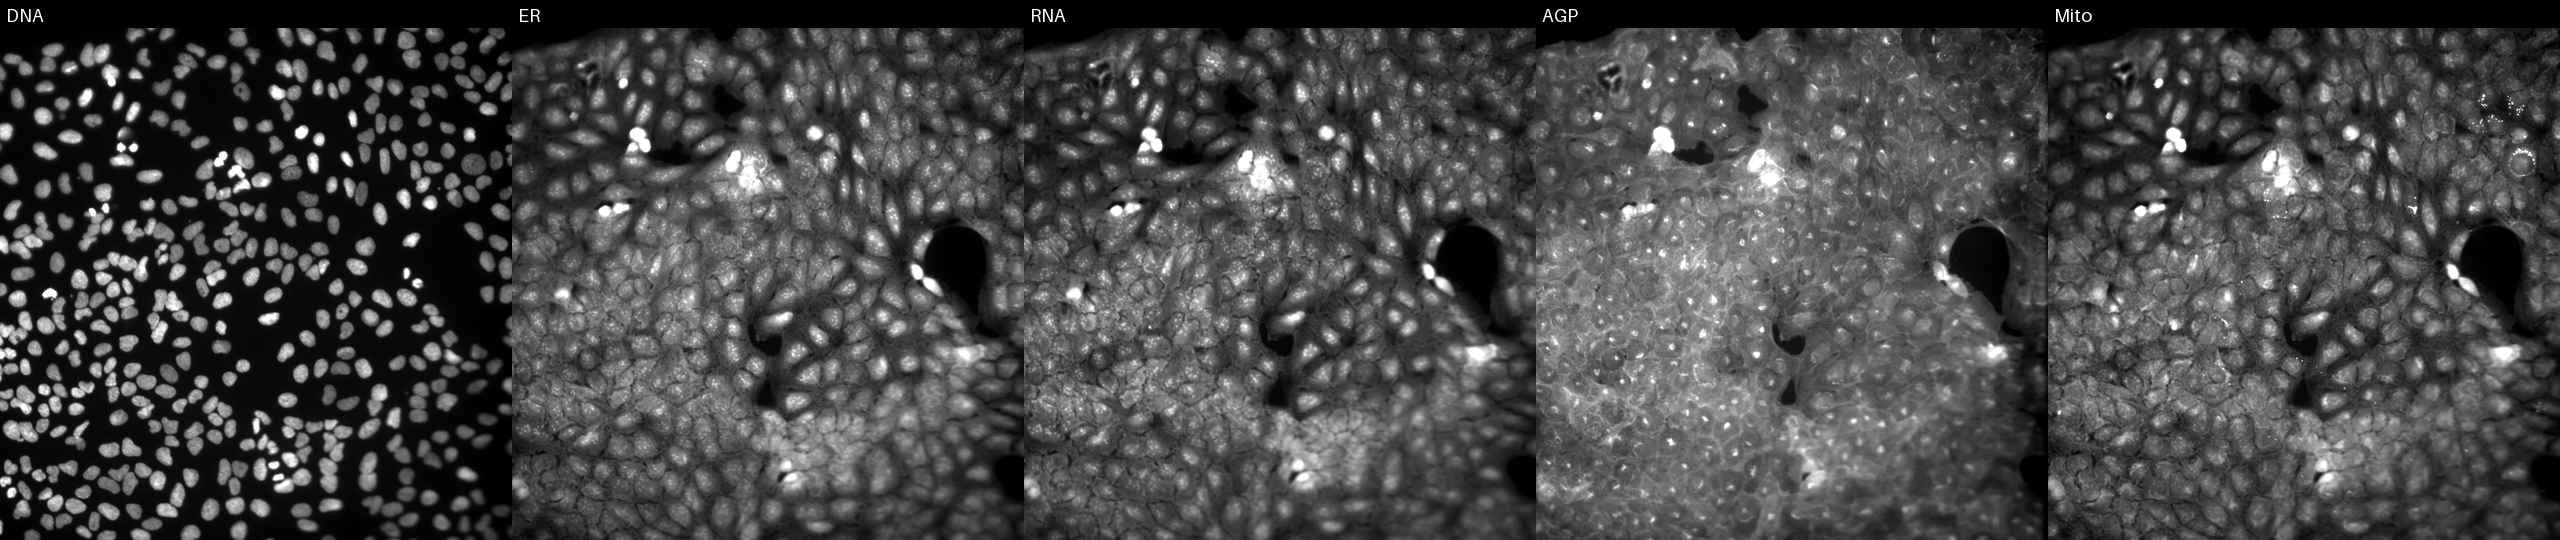
U2OS cells, Cell Painting assay, perturbed with a small-molecule compound (InChIKey GVXCRWWGHSLZJB-UHFFFAOYSA-N). Channels (left→right): Hoechst 33342, concanavalin A, SYTO 14, phalloidin and WGA, MitoTracker. Each panel is percentile-stretched 16-bit fluorescence. Source 9, plate GR00003381, well AC44.